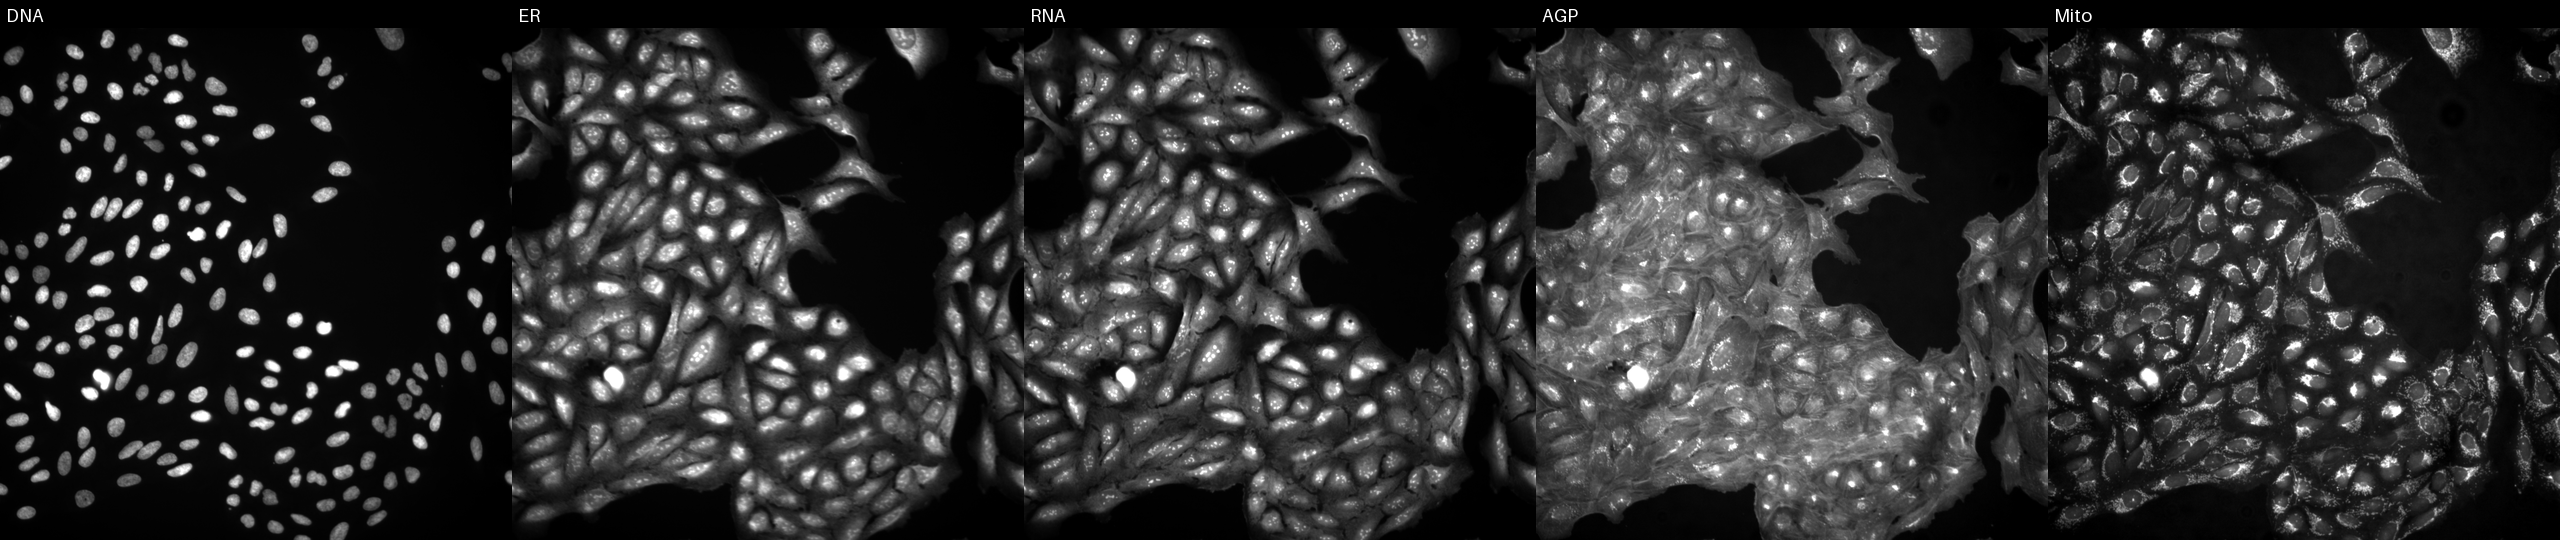
JUMP Cell Painting — ORF plate. U2OS cells in an empty control well (no perturbation). From left to right: DNA (nuclei); ER (endoplasmic reticulum); RNA (nucleoli and cytoplasmic RNA); AGP (actin cytoskeleton, Golgi, and plasma membrane); Mito (mitochondria).